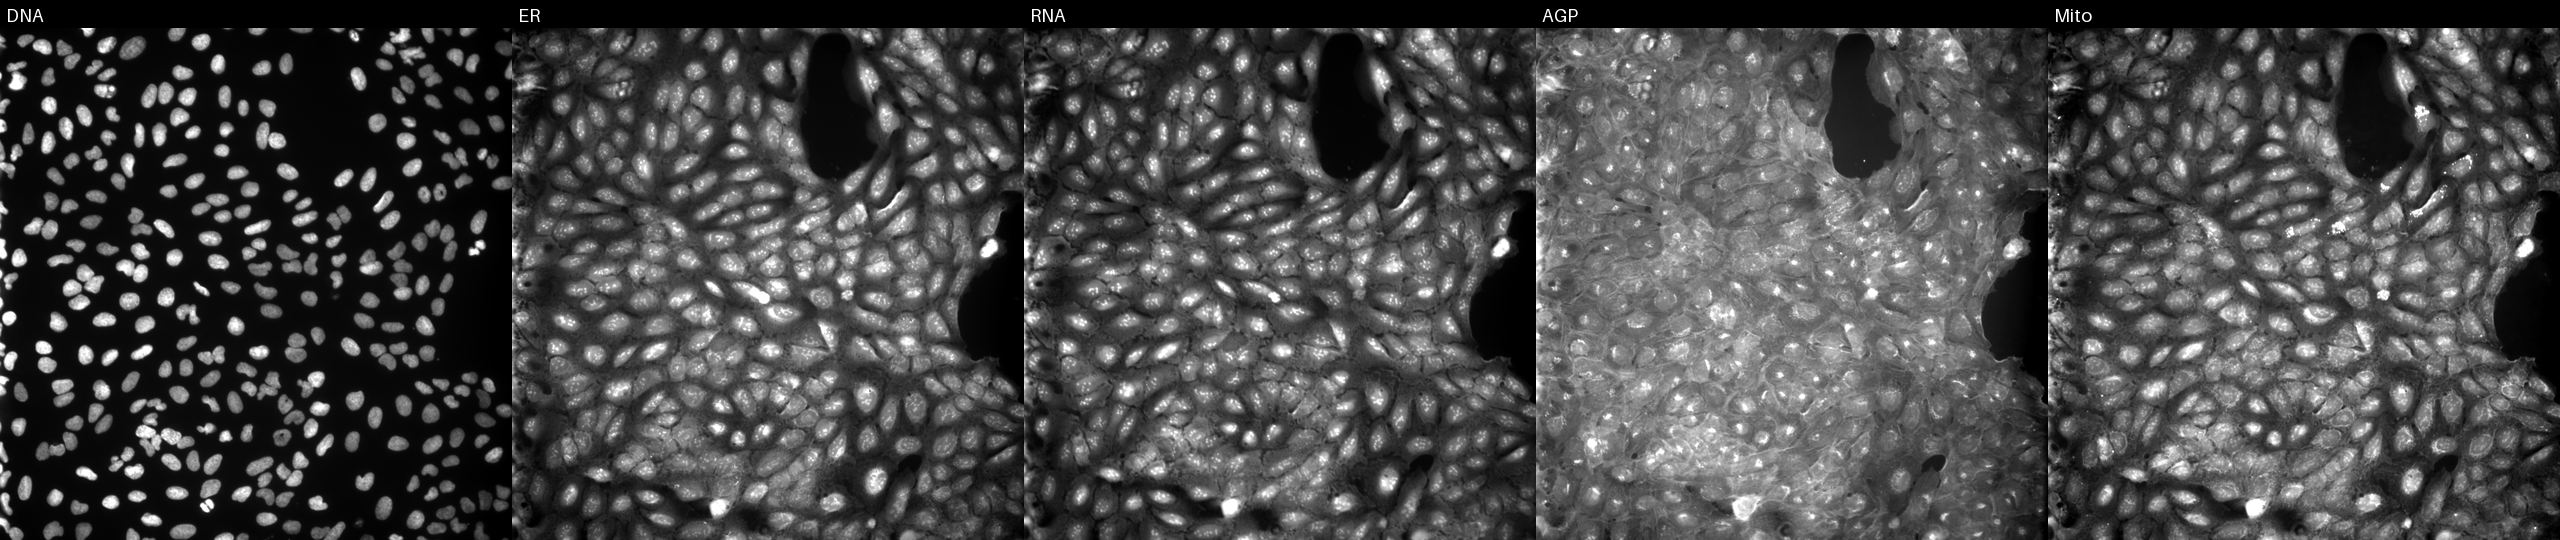
U2OS cells, Cell Painting assay, treated with DMSO vehicle only (negative control) (JUMP id JCP2022_033924). From left to right: DNA, ER, RNA, AGP, and Mito. Each panel is percentile-stretched 16-bit fluorescence. Source 9, plate GR00003382, well D23.